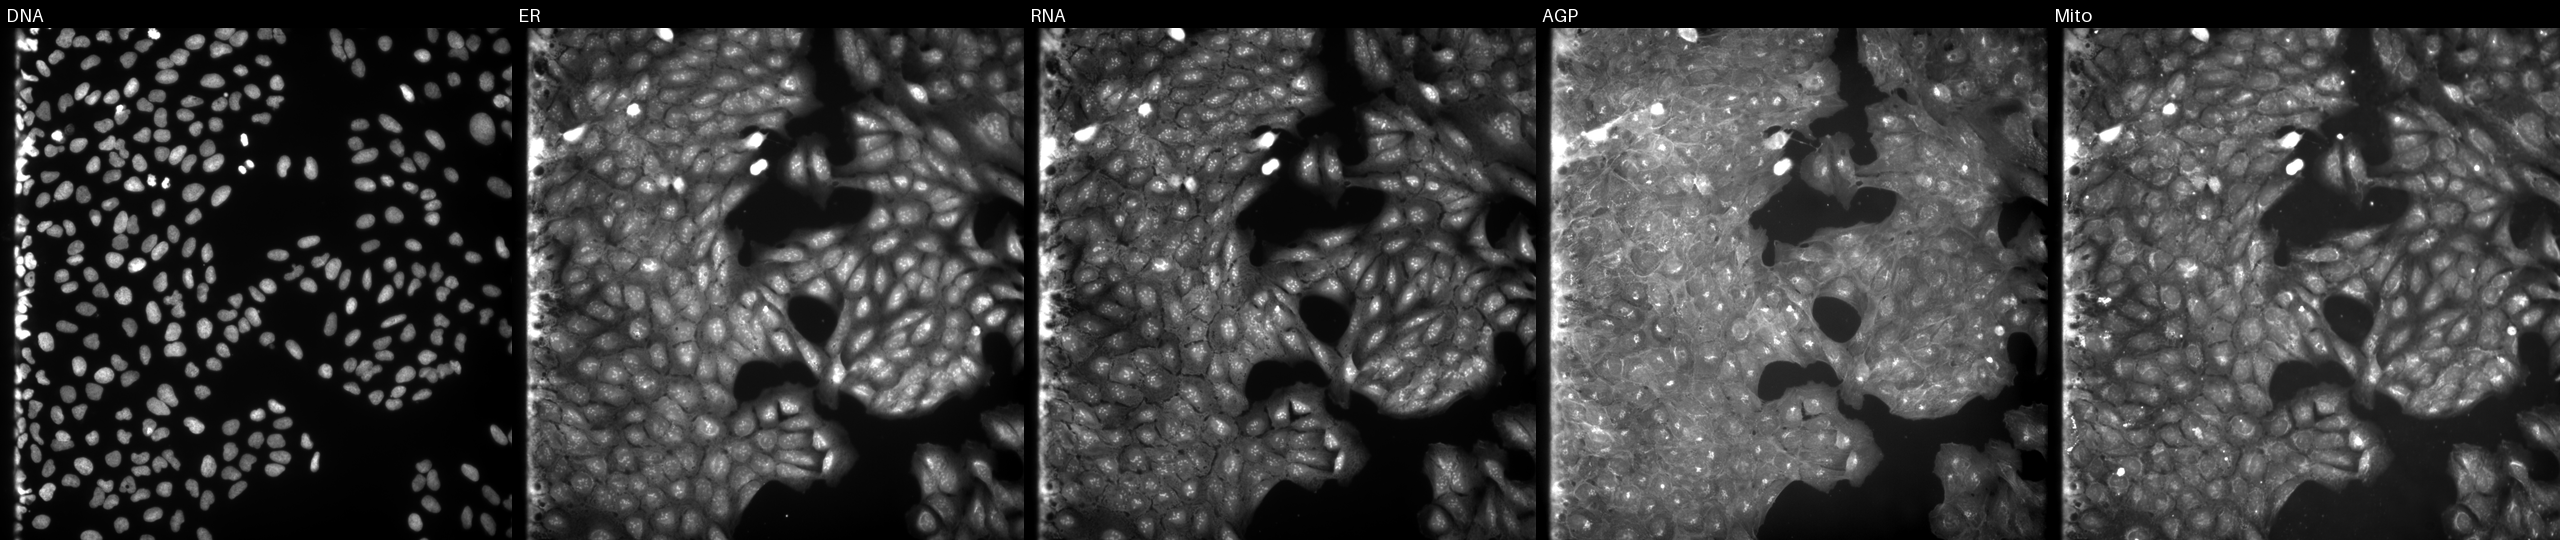
High-content fluorescence microscopy (Cell Painting). Cell line: U2OS. Perturbation: exposed to a small-molecule compound. The five panels, left to right, show Hoechst 33342, concanavalin A, SYTO 14, phalloidin and WGA, MitoTracker.